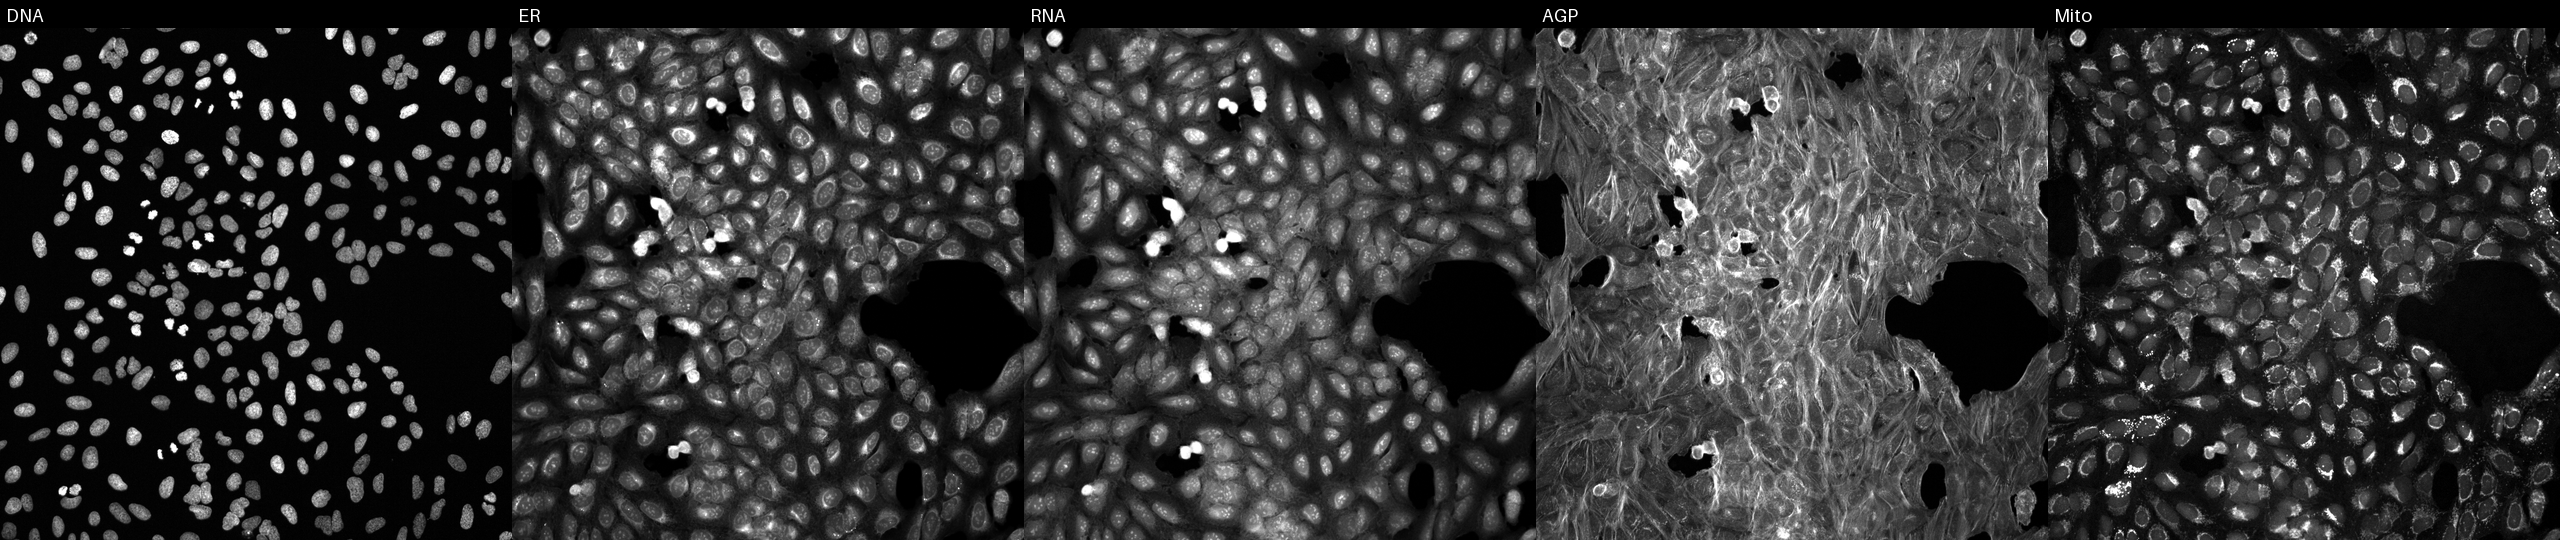
JUMP Cell Painting — TARGET2 plate. U2OS cells treated with DMSO vehicle only (negative control). Channels (left→right): Hoechst 33342, concanavalin A, SYTO 14, phalloidin and WGA, MitoTracker.